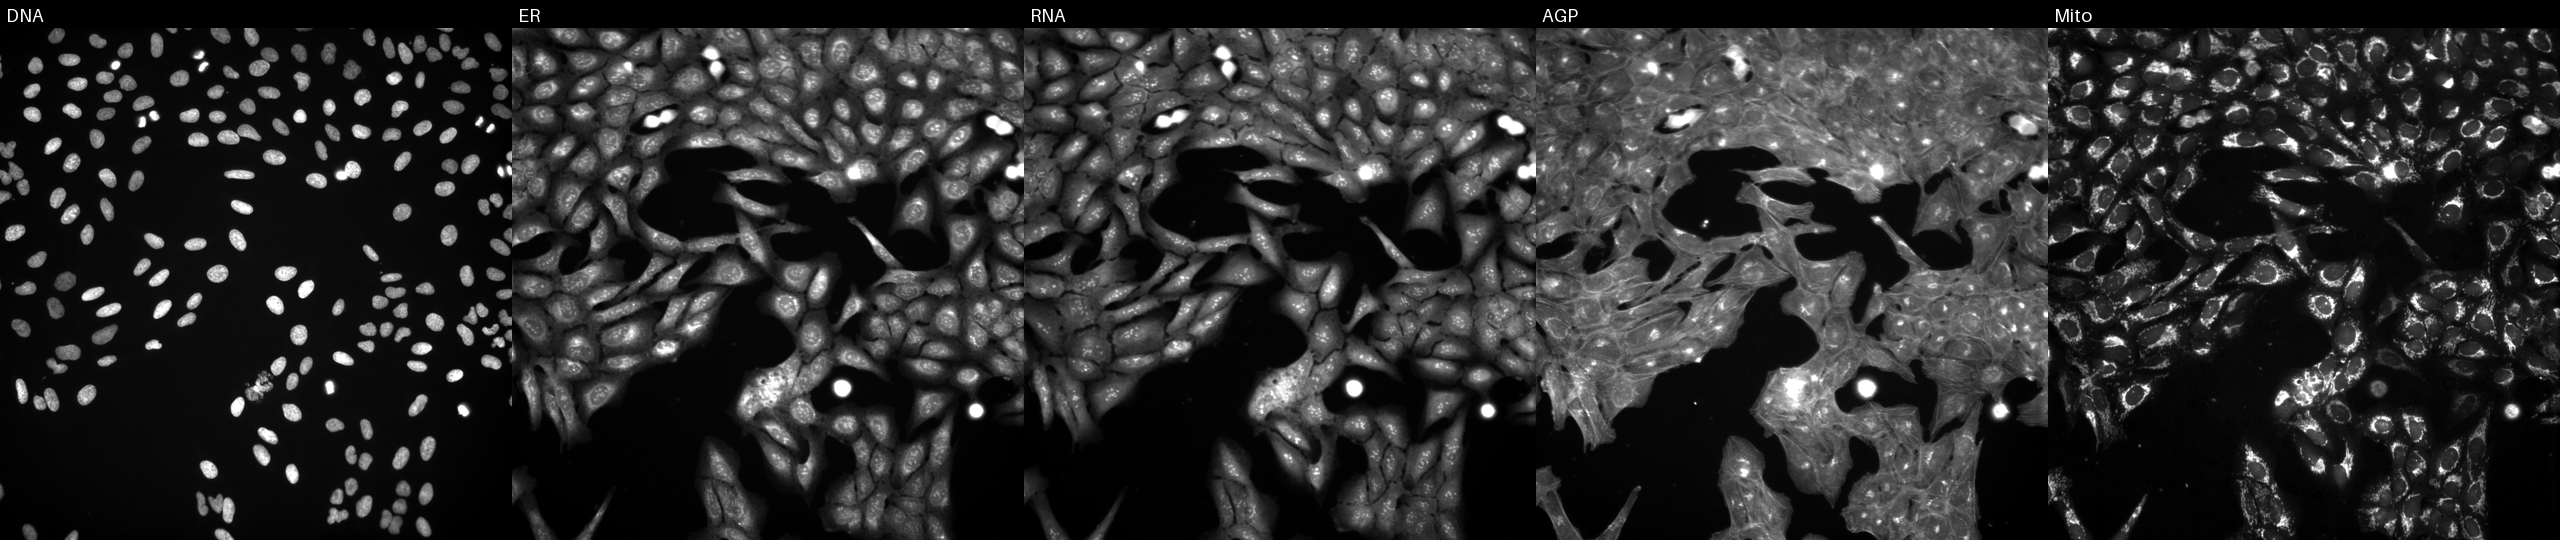
From left to right: DNA (nuclei); ER (endoplasmic reticulum); RNA (nucleoli and cytoplasmic RNA); AGP (actin cytoskeleton, Golgi, and plasma membrane); Mito (mitochondria). U2OS osteosarcoma cells perturbed with a small-molecule compound (InChIKey NGTDJJKTGRNNAU-UHFFFAOYSA-N). Cell Painting assay, JUMP-CP dataset.